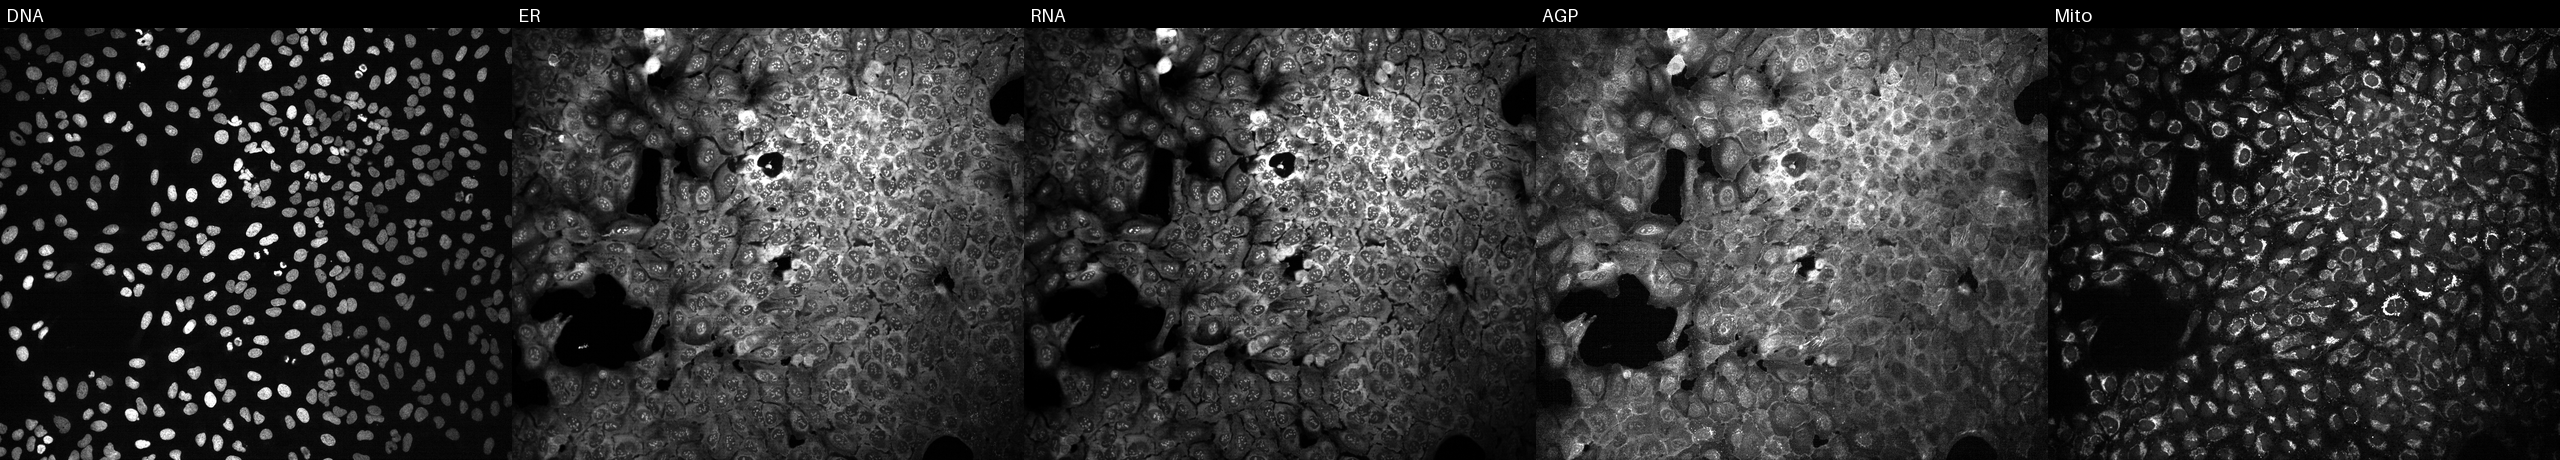
High-content fluorescence microscopy (Cell Painting). Cell line: U2OS. Perturbation: with LIPG knocked out by CRISPR. From left to right: DNA (nuclei); ER (endoplasmic reticulum); RNA (nucleoli and cytoplasmic RNA); AGP (actin cytoskeleton, Golgi, and plasma membrane); Mito (mitochondria).